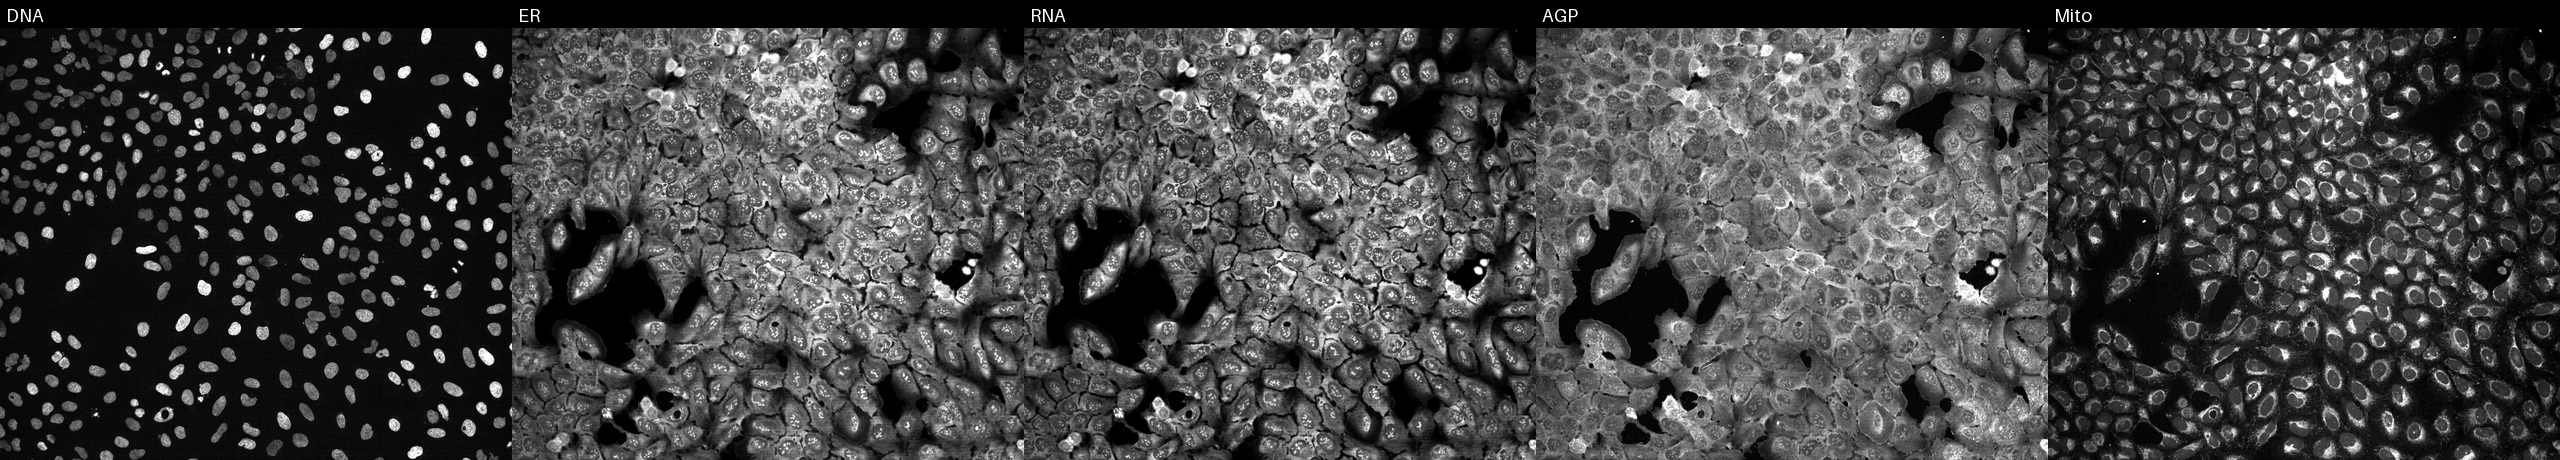
JUMP Cell Painting — CRISPR plate. U2OS cells CRISPR-edited to disrupt AHCY. From left to right: Hoechst 33342, concanavalin A, SYTO 14, phalloidin and WGA, MitoTracker.